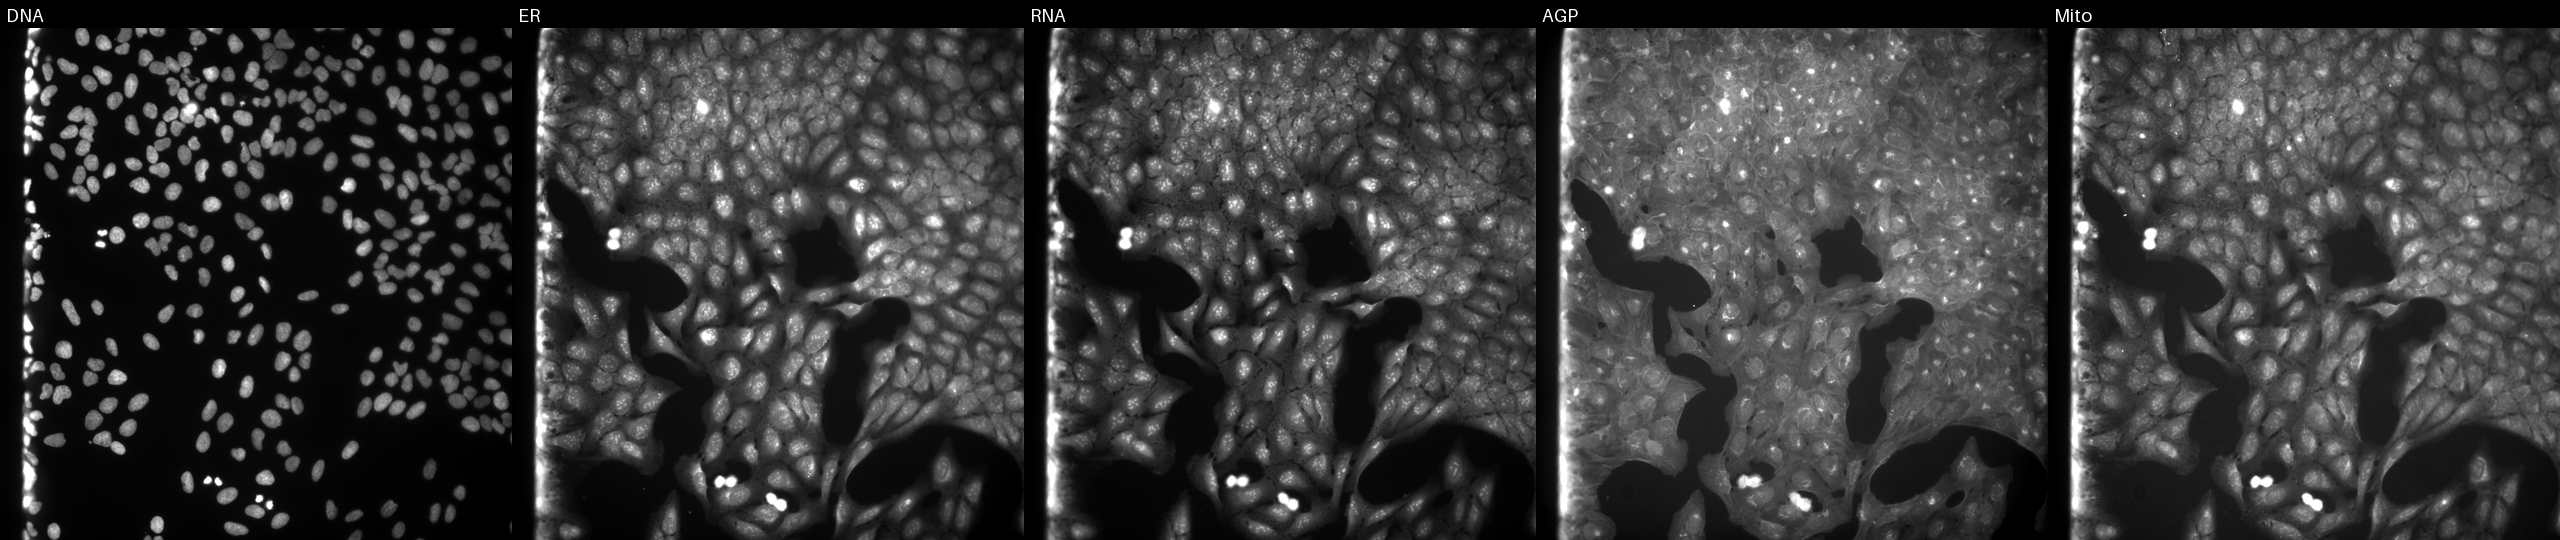
From left to right: DNA (nuclei); ER (endoplasmic reticulum); RNA (nucleoli and cytoplasmic RNA); AGP (actin cytoskeleton, Golgi, and plasma membrane); Mito (mitochondria). U2OS osteosarcoma cells treated with a small-molecule compound (InChIKey XSUQMLJANPGLHP-UHFFFAOYSA-N). Cell Painting assay, JUMP-CP dataset. Source 9, plate GR00003382, well K04.